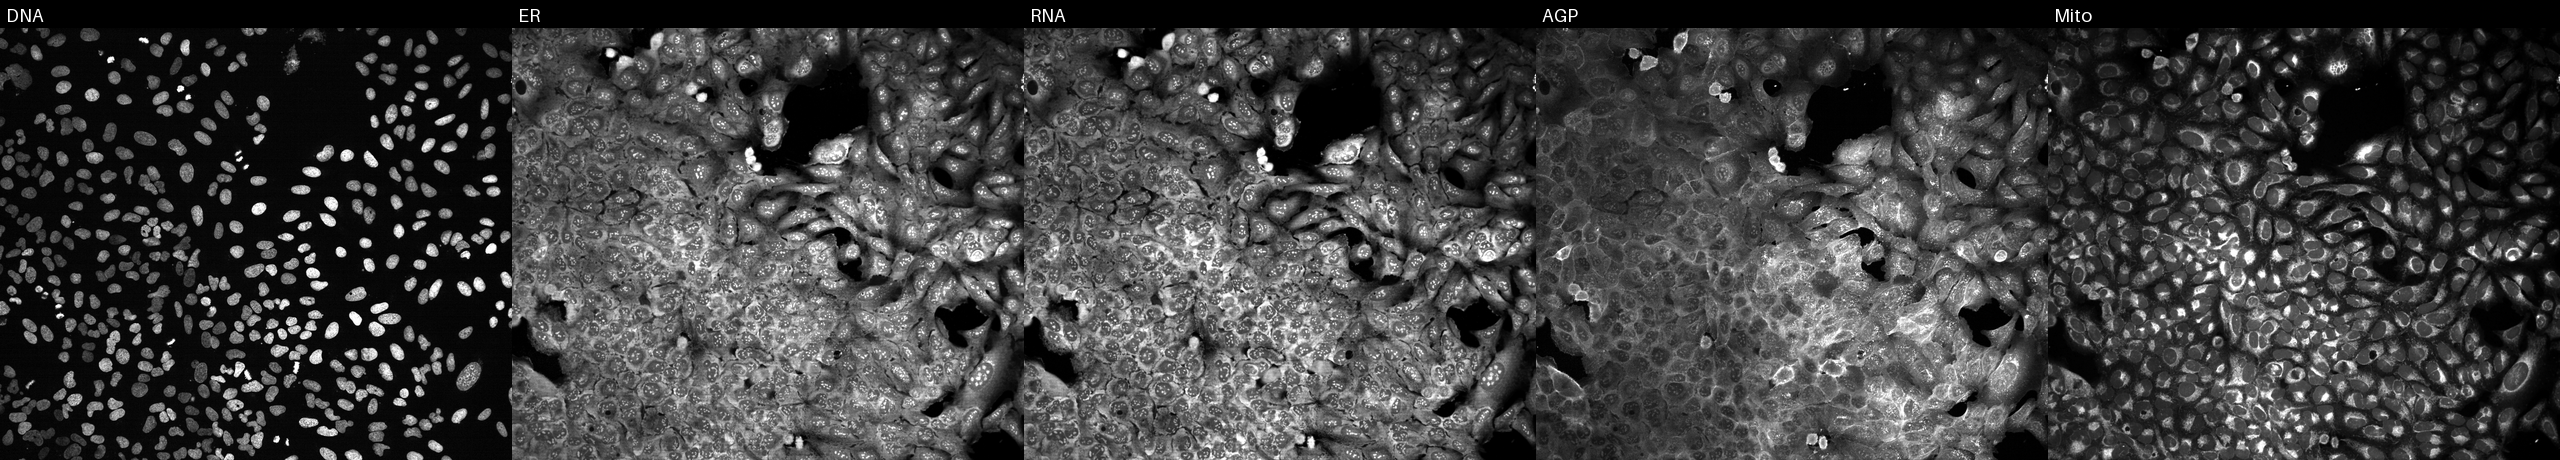
U2OS cells, Cell Painting assay, following CRISPR knockout of PGPEP1 (JUMP id JCP2022_805086). The five panels, left to right, show Hoechst 33342, concanavalin A, SYTO 14, phalloidin and WGA, MitoTracker. Each panel is percentile-stretched 16-bit fluorescence. Source 13, plate CP-CC9-R6-19, well K05.